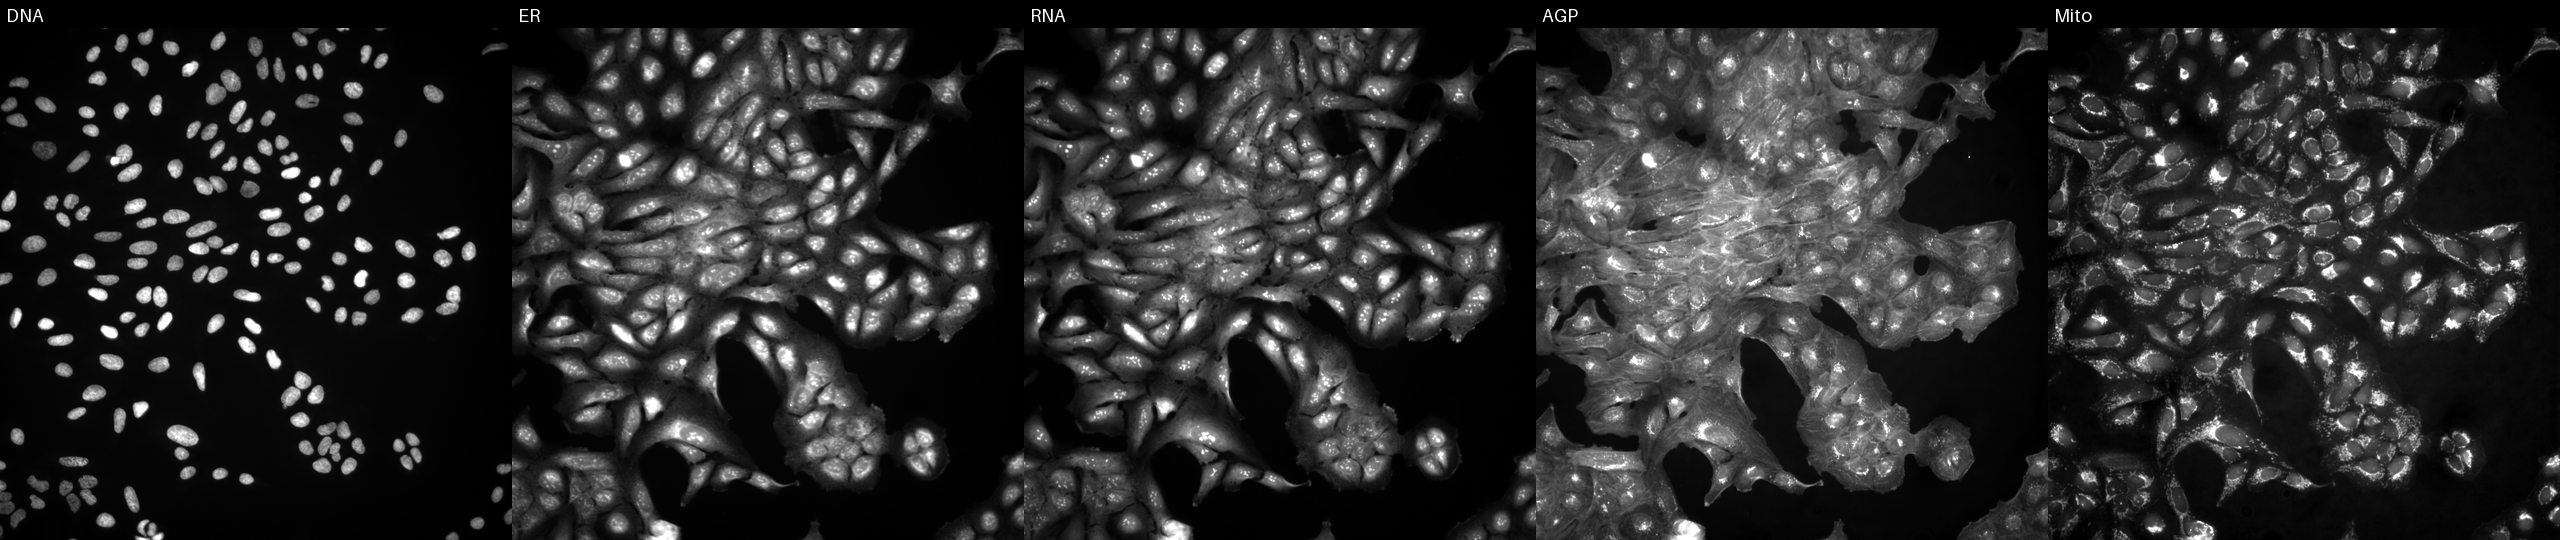
Five-channel Cell Painting image of U2OS cells in an empty control well (no perturbation). Panels show, left to right, Hoechst 33342, concanavalin A, SYTO 14, phalloidin and WGA, MitoTracker.